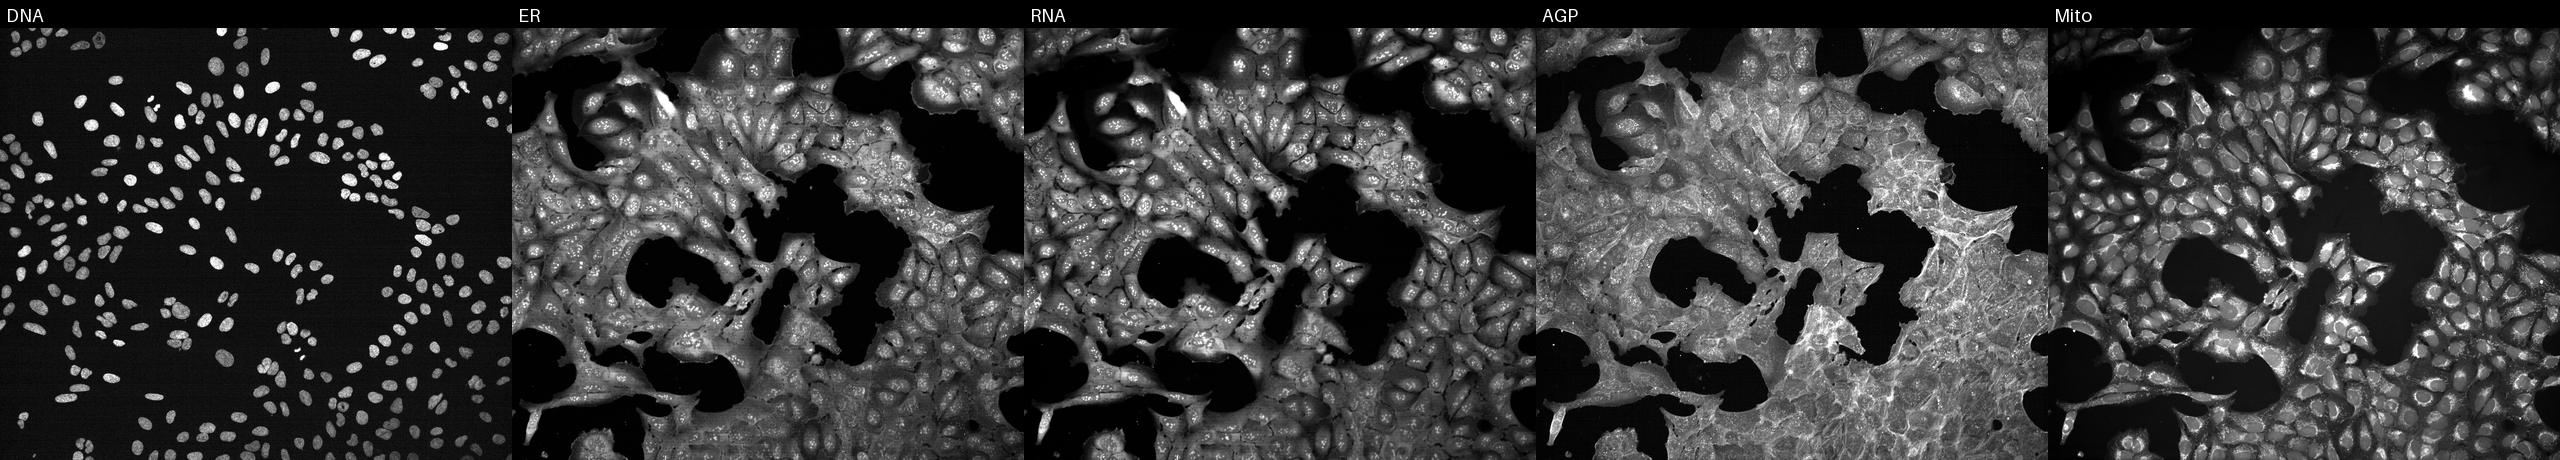
This image strip shows the five Cell Painting channels for a single field of U2OS cells exposed to a small-molecule compound (InChIKey AGNWVEJTZJIJIM-UHFFFAOYSA-N) [SMILES: Cc1cc(C)c2nc(-c3ccccn3)cc(C(=O)Nc3ccc(S(=O)(=O)N=c4o[nH]c(C)c4C)cc3)c2c1] (JUMP id JCP2022_001275). The five panels, left to right, show Hoechst 33342, concanavalin A, SYTO 14, phalloidin and WGA, MitoTracker. Source 7, plate CP3-SC1-25, well N14.